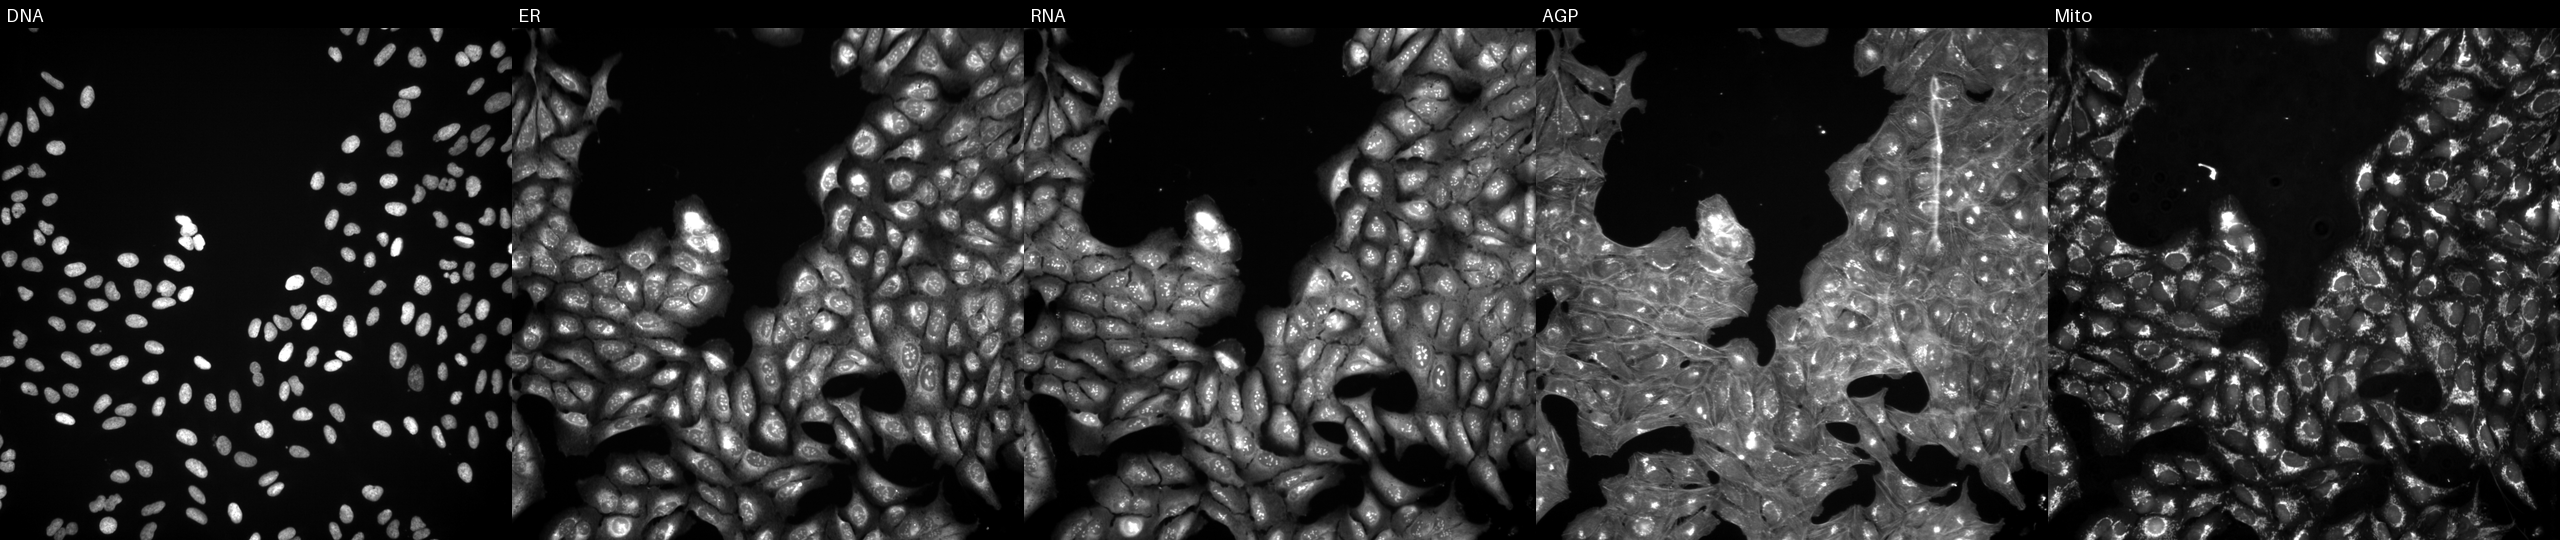
High-content fluorescence microscopy (Cell Painting). Cell line: U2OS. Perturbation: exposed to DMSO alone as a negative control (JUMP id JCP2022_033924). Panels show, left to right, DNA (nuclei); ER (endoplasmic reticulum); RNA (nucleoli and cytoplasmic RNA); AGP (actin cytoskeleton, Golgi, and plasma membrane); Mito (mitochondria). Source 3, plate BR5867b3, well B23.